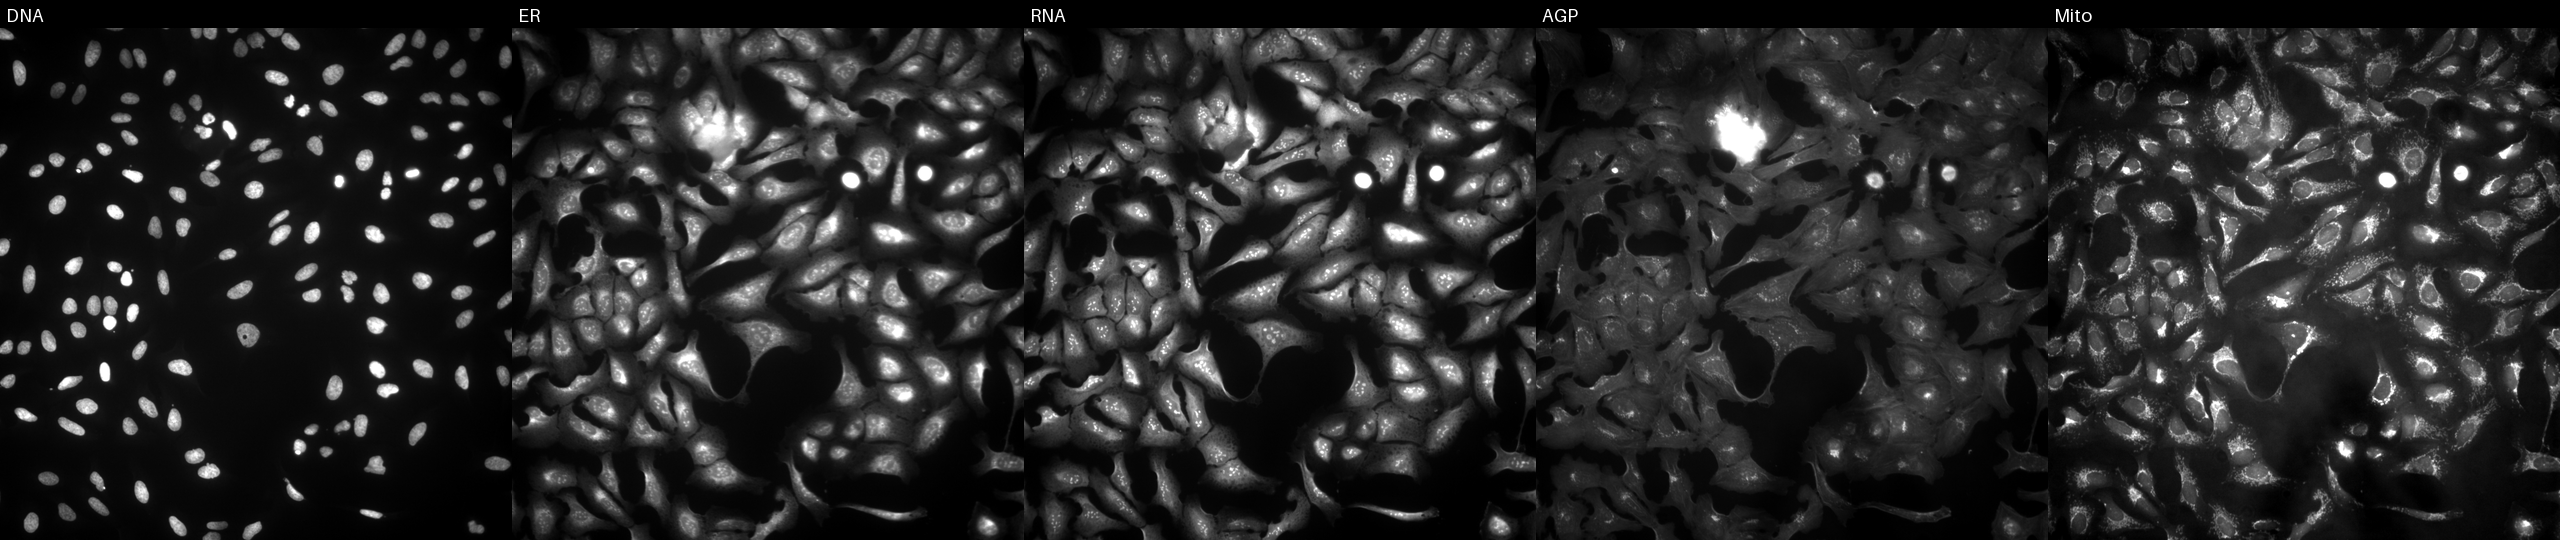
High-content fluorescence microscopy (Cell Painting). Cell line: U2OS. Perturbation: with ZNF3 overexpressed (ORF). From left to right: DNA, ER, RNA, AGP, and Mito. Source 4, plate BR00123506, well K16.